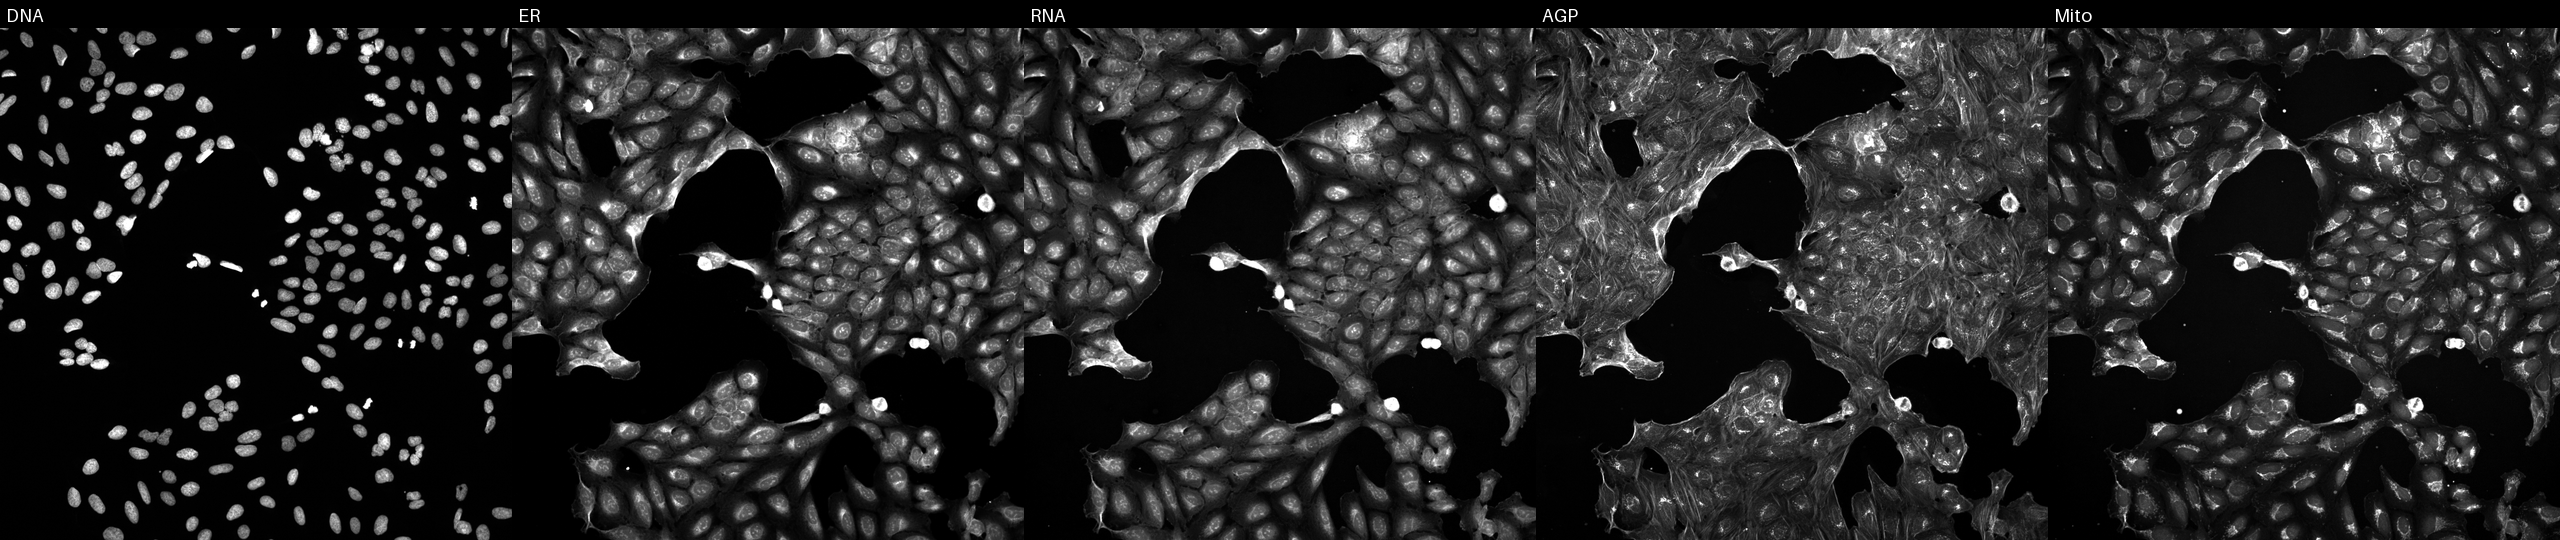
Channels (left→right): Hoechst 33342, concanavalin A, SYTO 14, phalloidin and WGA, MitoTracker. U2OS osteosarcoma cells exposed to a small-molecule compound (InChIKey TXZPMHLMPKIUGK-UHFFFAOYSA-N). Cell Painting assay, JUMP-CP dataset. Source 5, plate ACPJUM051, well C06.